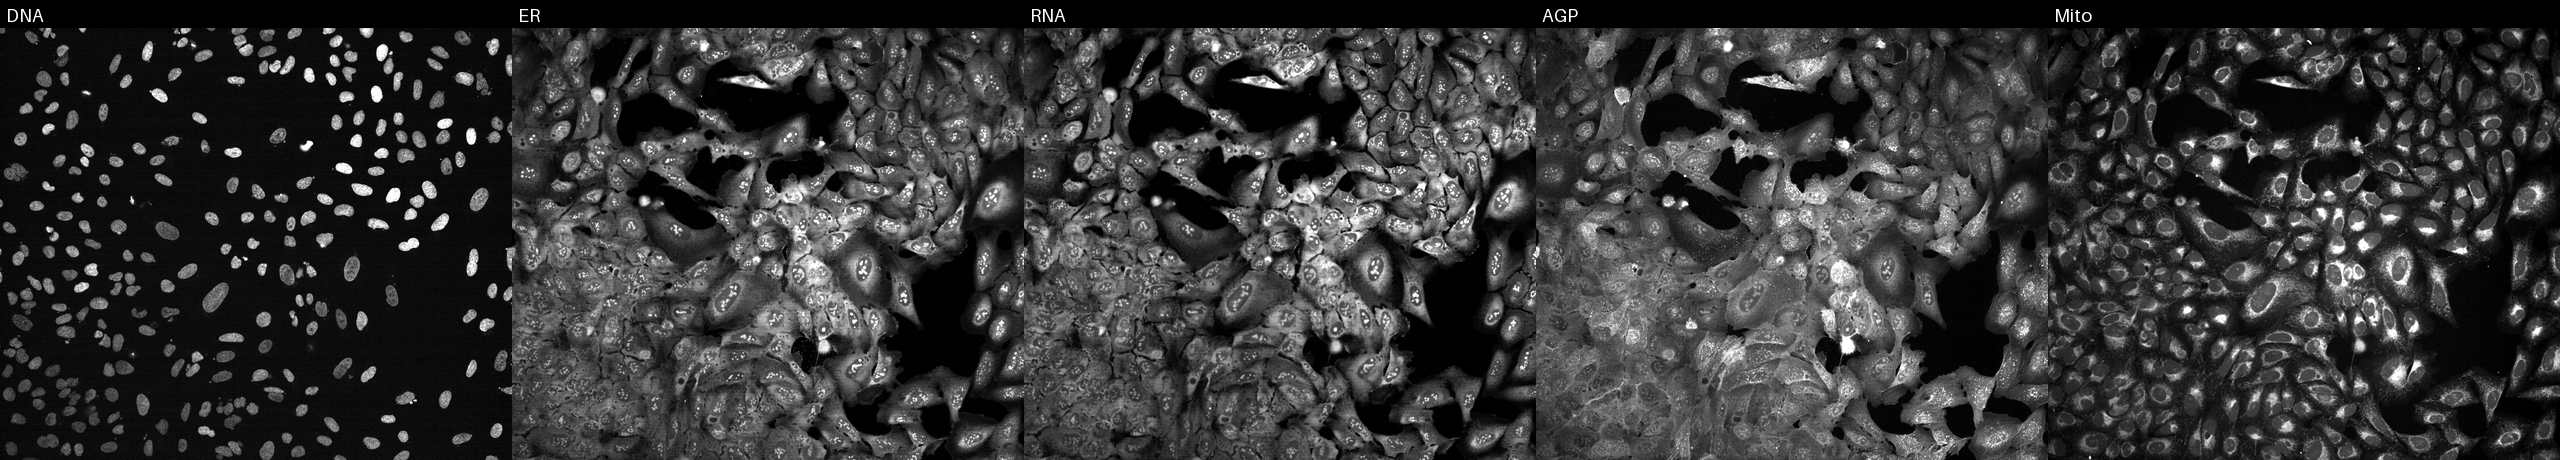
Five-channel Cell Painting image of U2OS cells following CRISPR knockout of MUT. From left to right: DNA, ER, RNA, AGP, and Mito. Source 13, plate CP-CC9-R4-04, well L04.